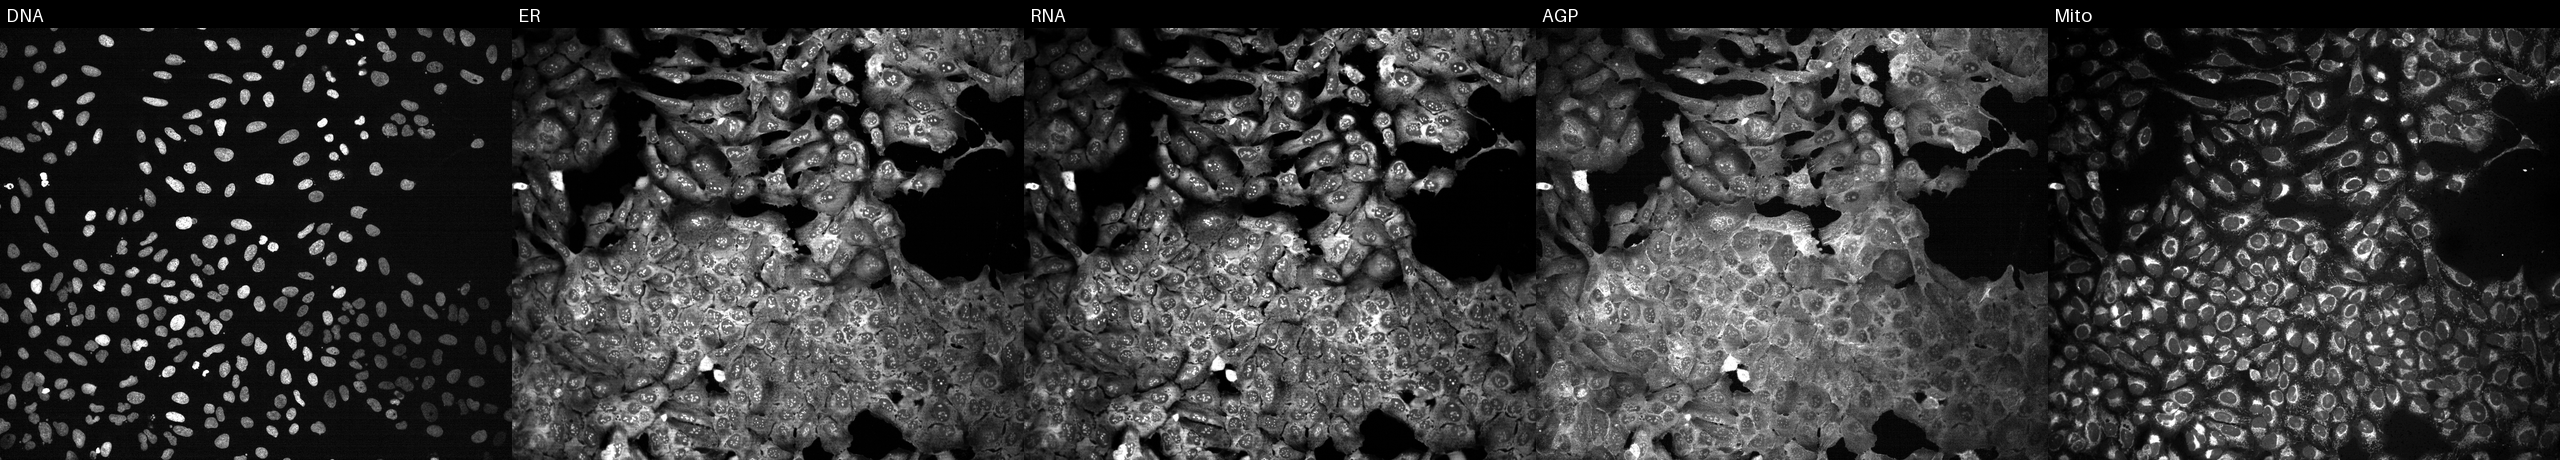
JUMP Cell Painting — CRISPR plate. U2OS cells CRISPR-edited to disrupt CD160 (JUMP id JCP2022_801145). Channels (left→right): DNA, ER, RNA, AGP, and Mito. Source 13, plate CP-CC9-R3-01, well G22.